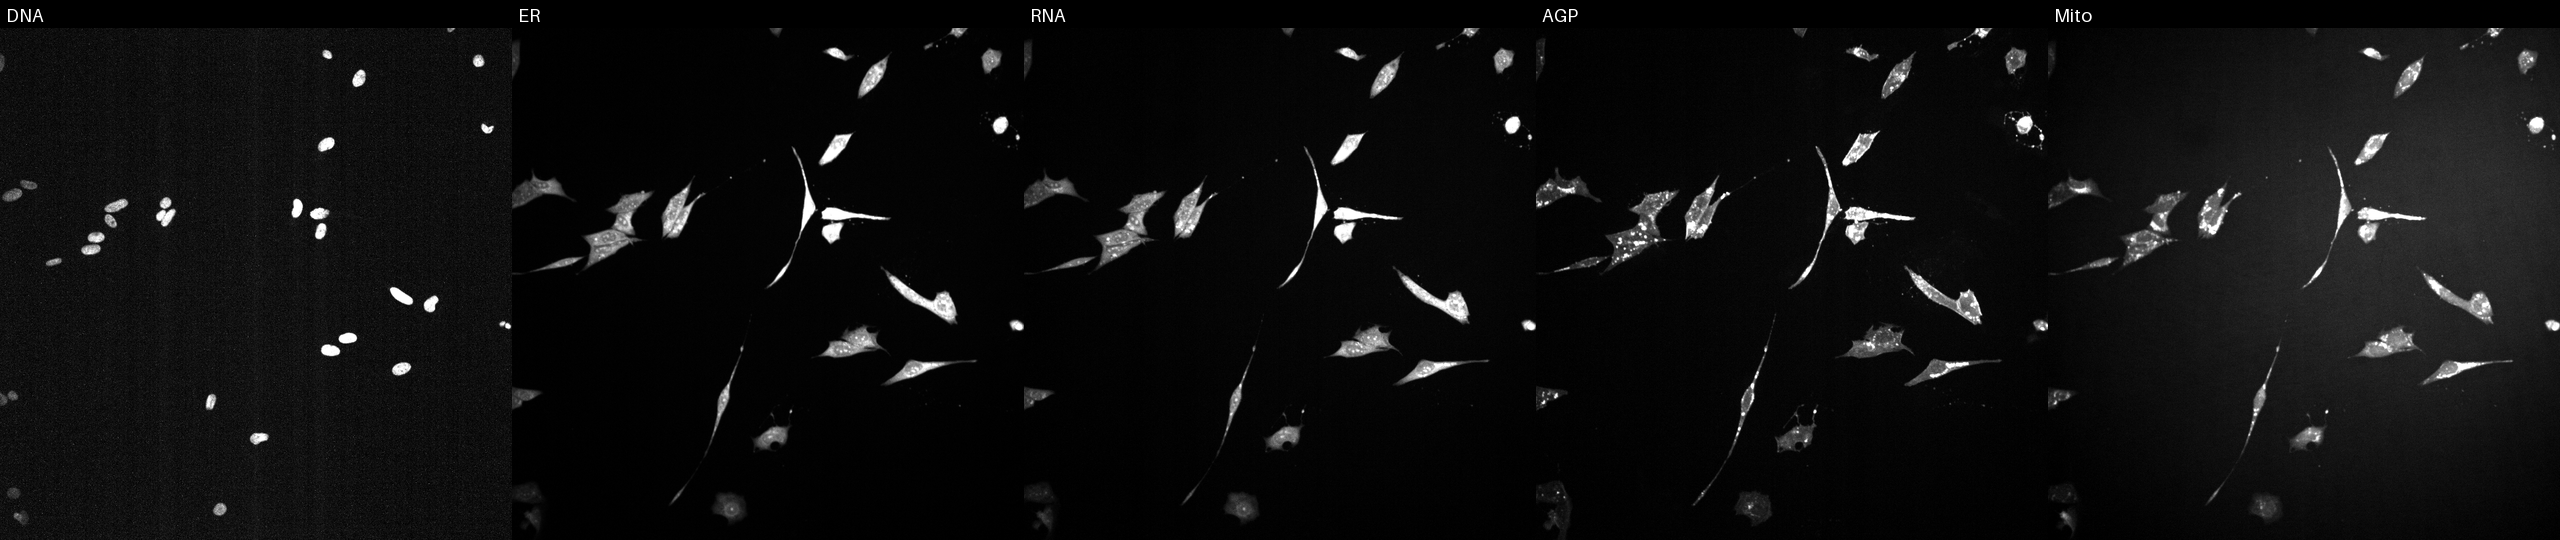
JUMP Cell Painting — TARGET2 plate. U2OS cells exposed to a small-molecule compound (InChIKey DPJNKUOXBZSZAI-UHFFFAOYSA-N). Panels show, left to right, DNA (nuclei); ER (endoplasmic reticulum); RNA (nucleoli and cytoplasmic RNA); AGP (actin cytoskeleton, Golgi, and plasma membrane); Mito (mitochondria).